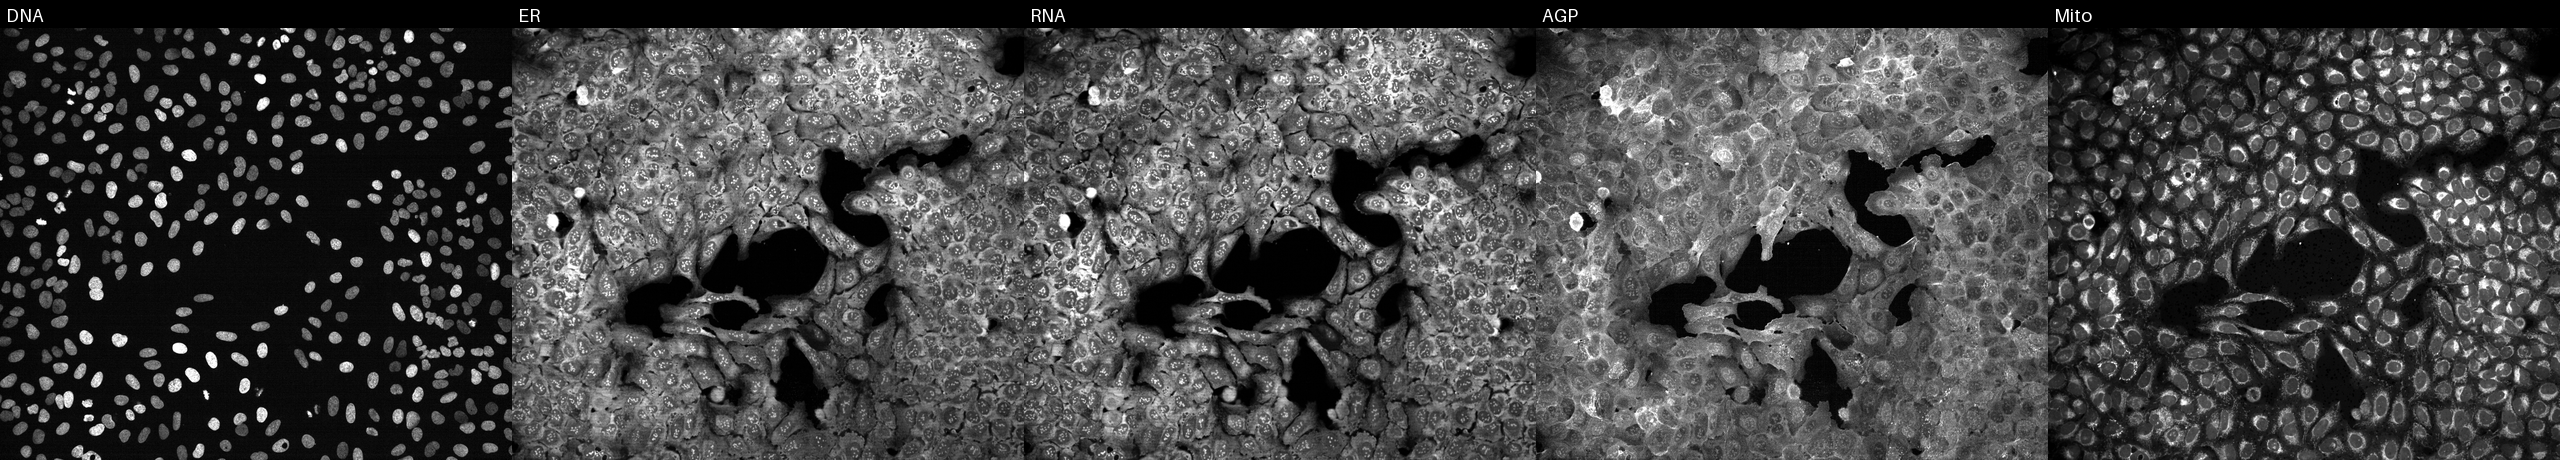
The five panels, left to right, show DNA (nuclei); ER (endoplasmic reticulum); RNA (nucleoli and cytoplasmic RNA); AGP (actin cytoskeleton, Golgi, and plasma membrane); Mito (mitochondria). U2OS osteosarcoma cells treated with quinidine (positive-control compound) (JUMP id JCP2022_050797). Cell Painting assay, JUMP-CP dataset.